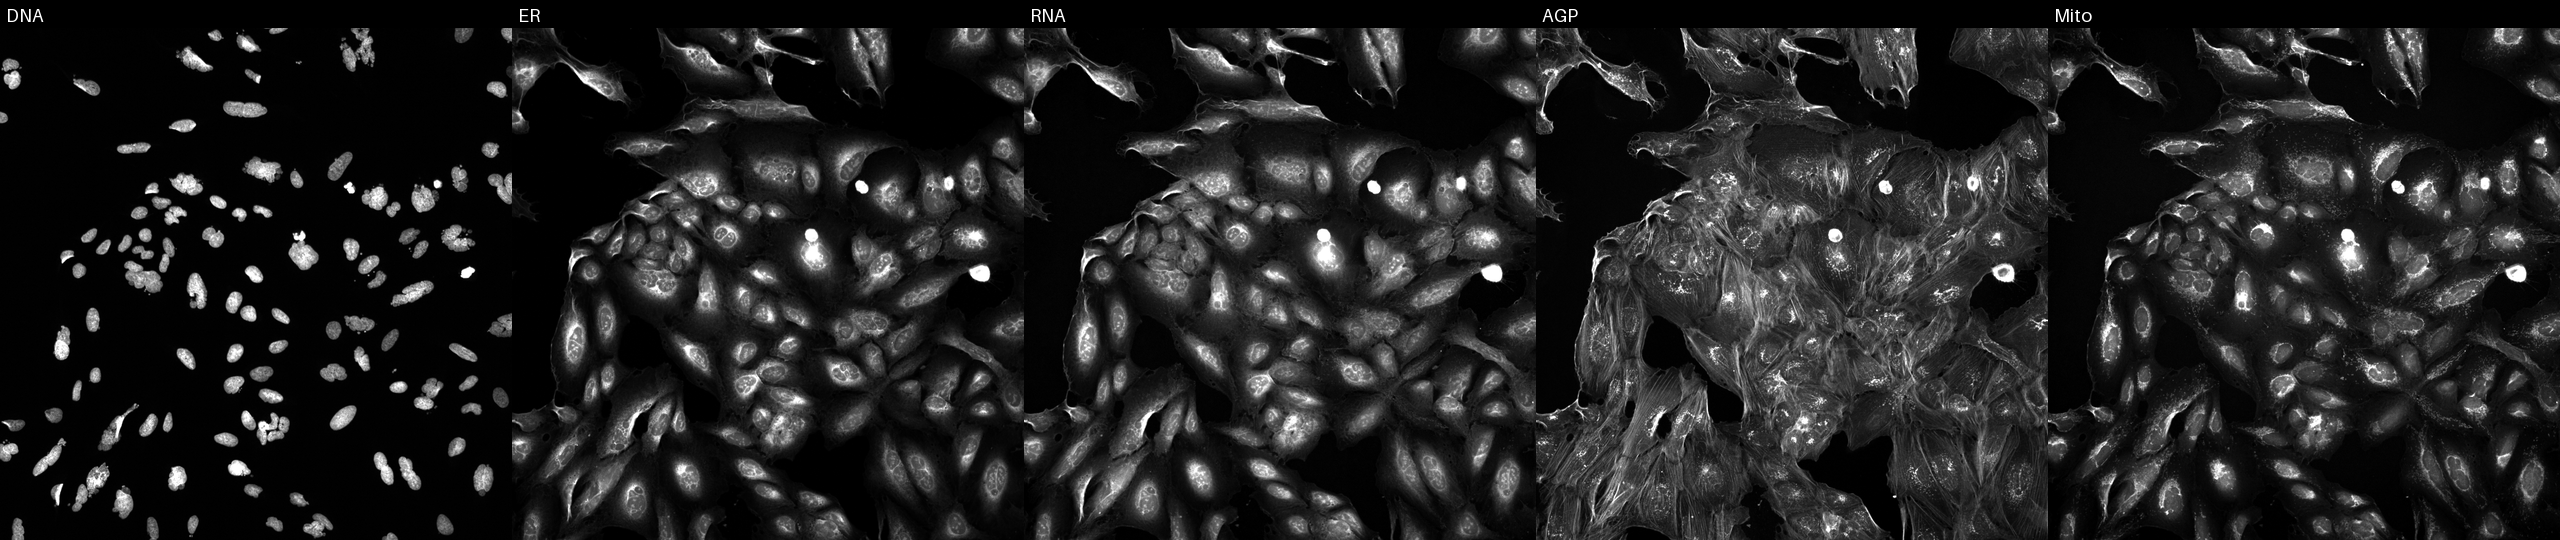
The five panels, left to right, show DNA, ER, RNA, AGP, and Mito. U2OS osteosarcoma cells treated with a small-molecule compound (InChIKey KRBSMMVJJVHVCB-UHFFFAOYSA-N) (JUMP id JCP2022_046462). Cell Painting assay, JUMP-CP dataset. Source 5, plate ACPJUM012, well J07.